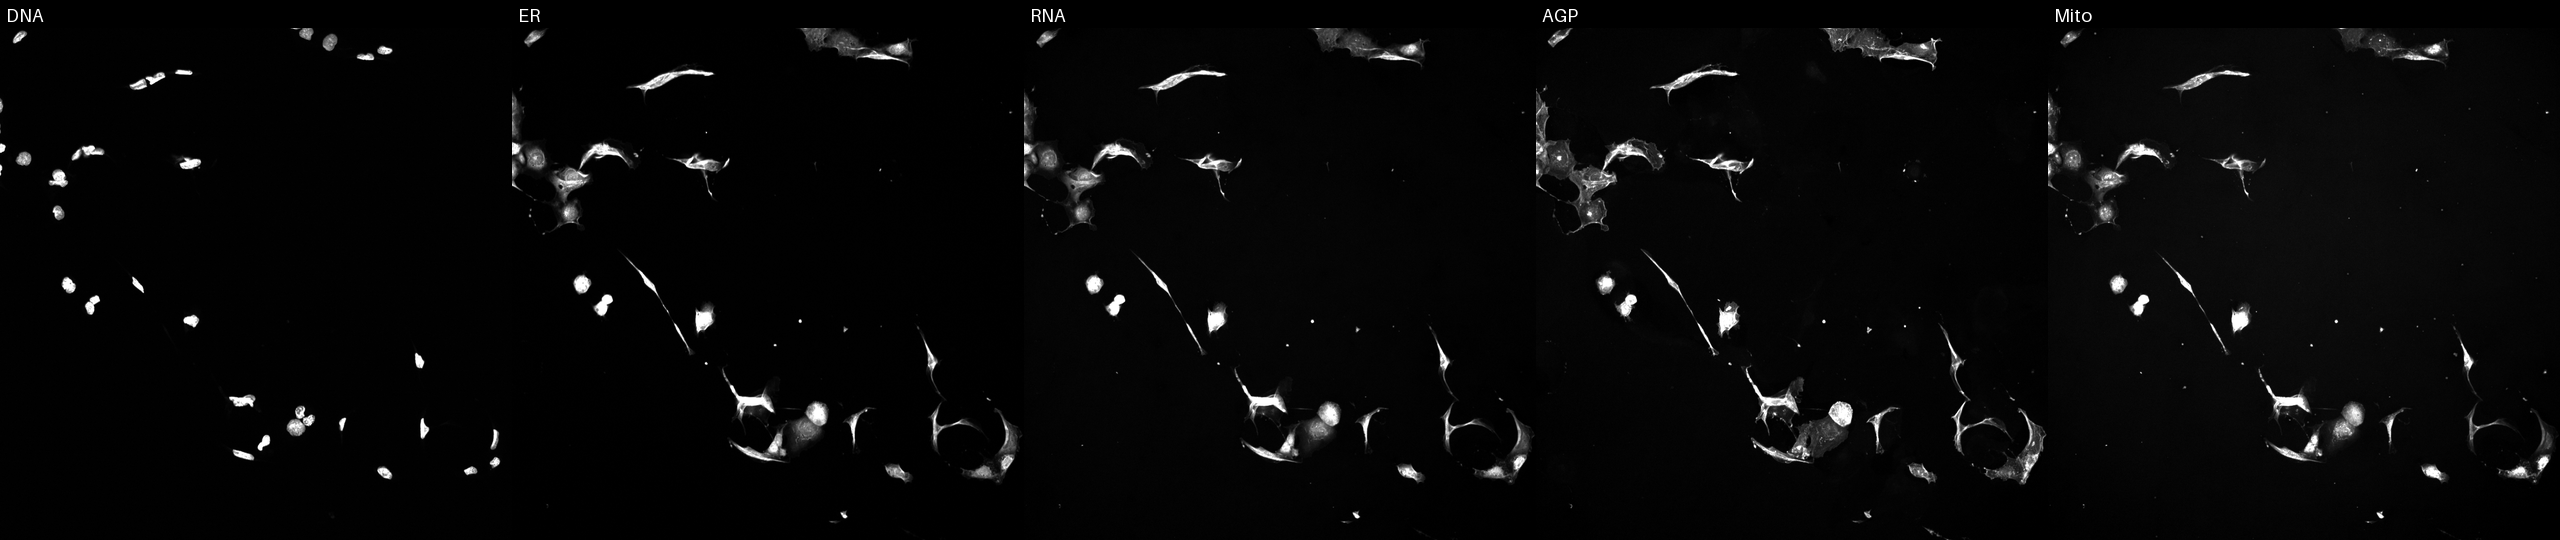
JUMP Cell Painting — TARGET2 plate. U2OS cells exposed to a small-molecule compound (InChIKey MAASHDQFQDDECQ-UHFFFAOYSA-N) (JUMP id JCP2022_052804). The five panels, left to right, show DNA, ER, RNA, AGP, and Mito. Source 5, plate ACPJUM032, well C19.